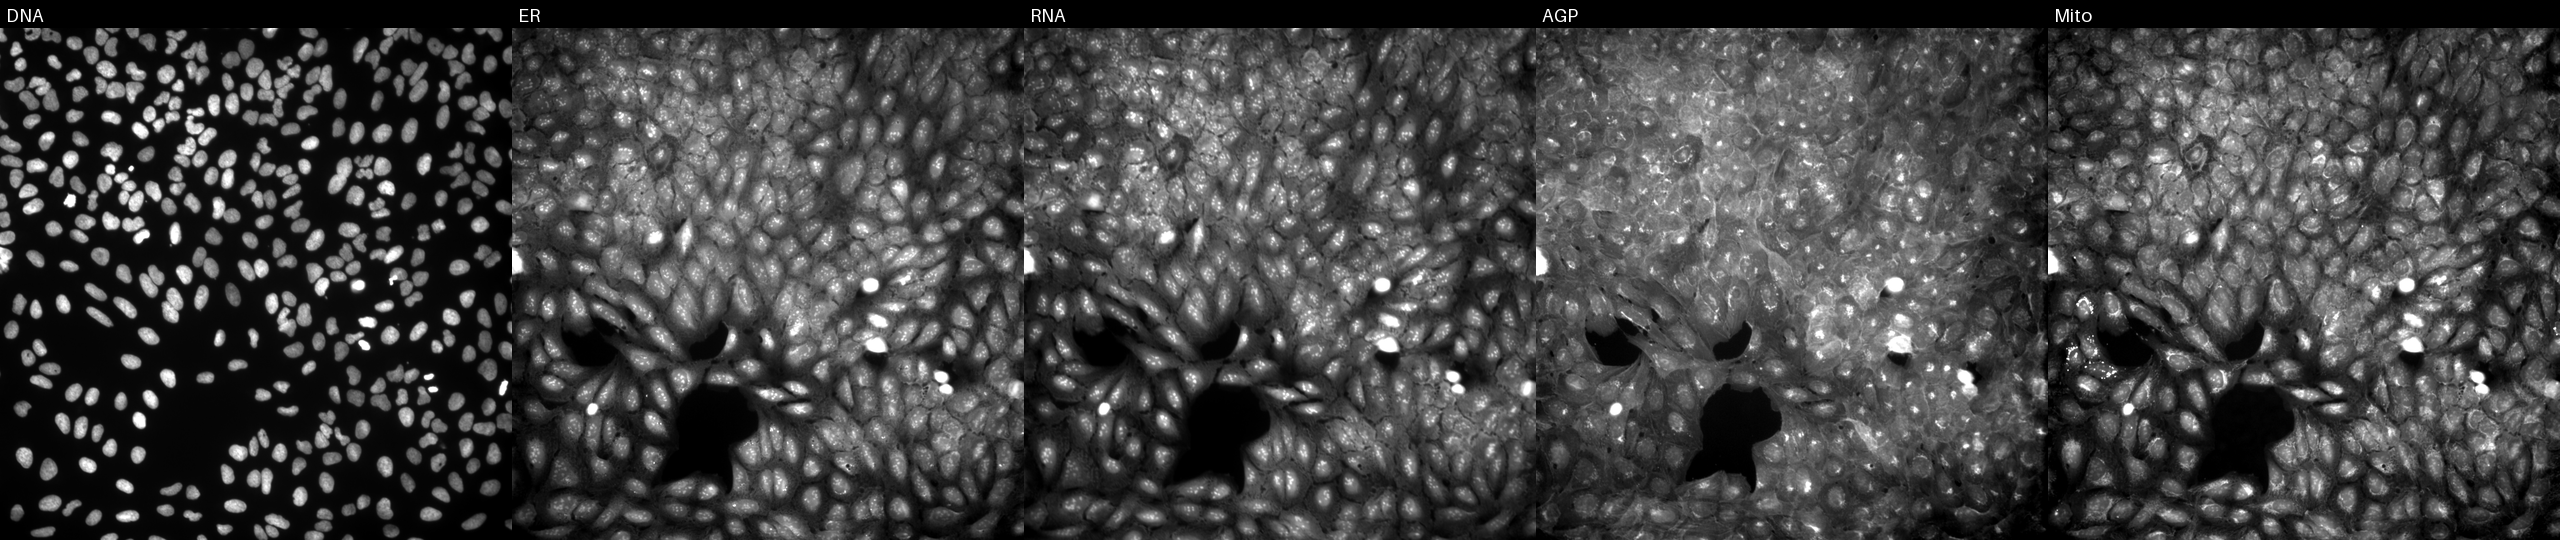
High-content fluorescence microscopy (Cell Painting). Cell line: U2OS. Perturbation: perturbed with a small-molecule compound (InChIKey NQBGFGFQNAOPIR-UHFFFAOYSA-N). From left to right: DNA (nuclei); ER (endoplasmic reticulum); RNA (nucleoli and cytoplasmic RNA); AGP (actin cytoskeleton, Golgi, and plasma membrane); Mito (mitochondria).